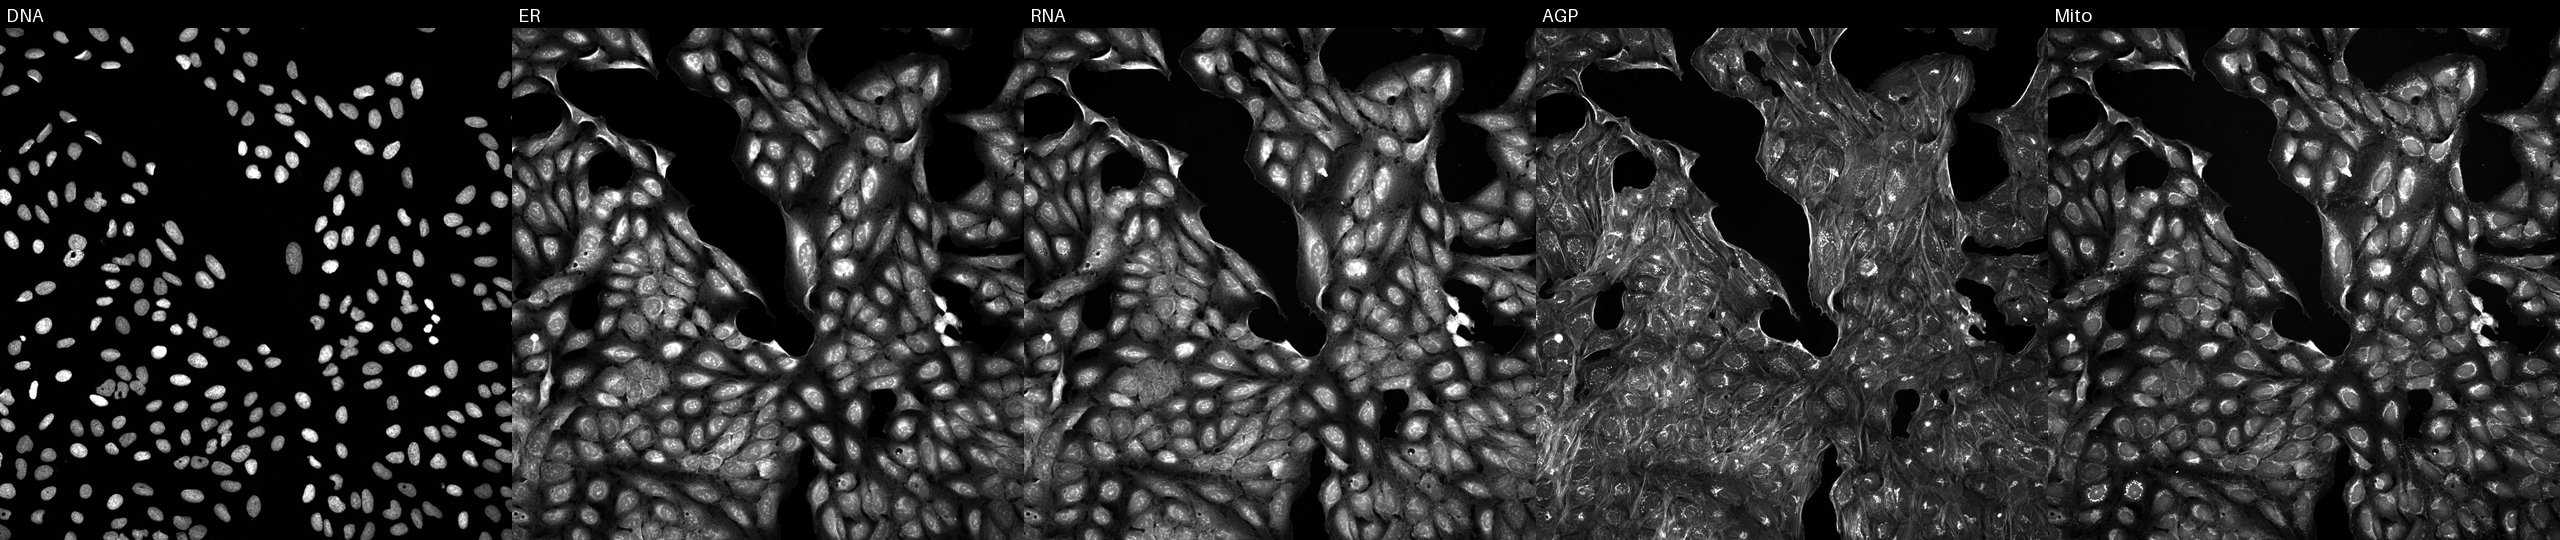
U2OS cells, Cell Painting assay, treated with a small-molecule compound (InChIKey VTRIBLXJOUSOPD-UHFFFAOYSA-N). Panels show, left to right, DNA (nuclei); ER (endoplasmic reticulum); RNA (nucleoli and cytoplasmic RNA); AGP (actin cytoskeleton, Golgi, and plasma membrane); Mito (mitochondria). Each panel is percentile-stretched 16-bit fluorescence. Source 5, plate APTJUM106, well C04.